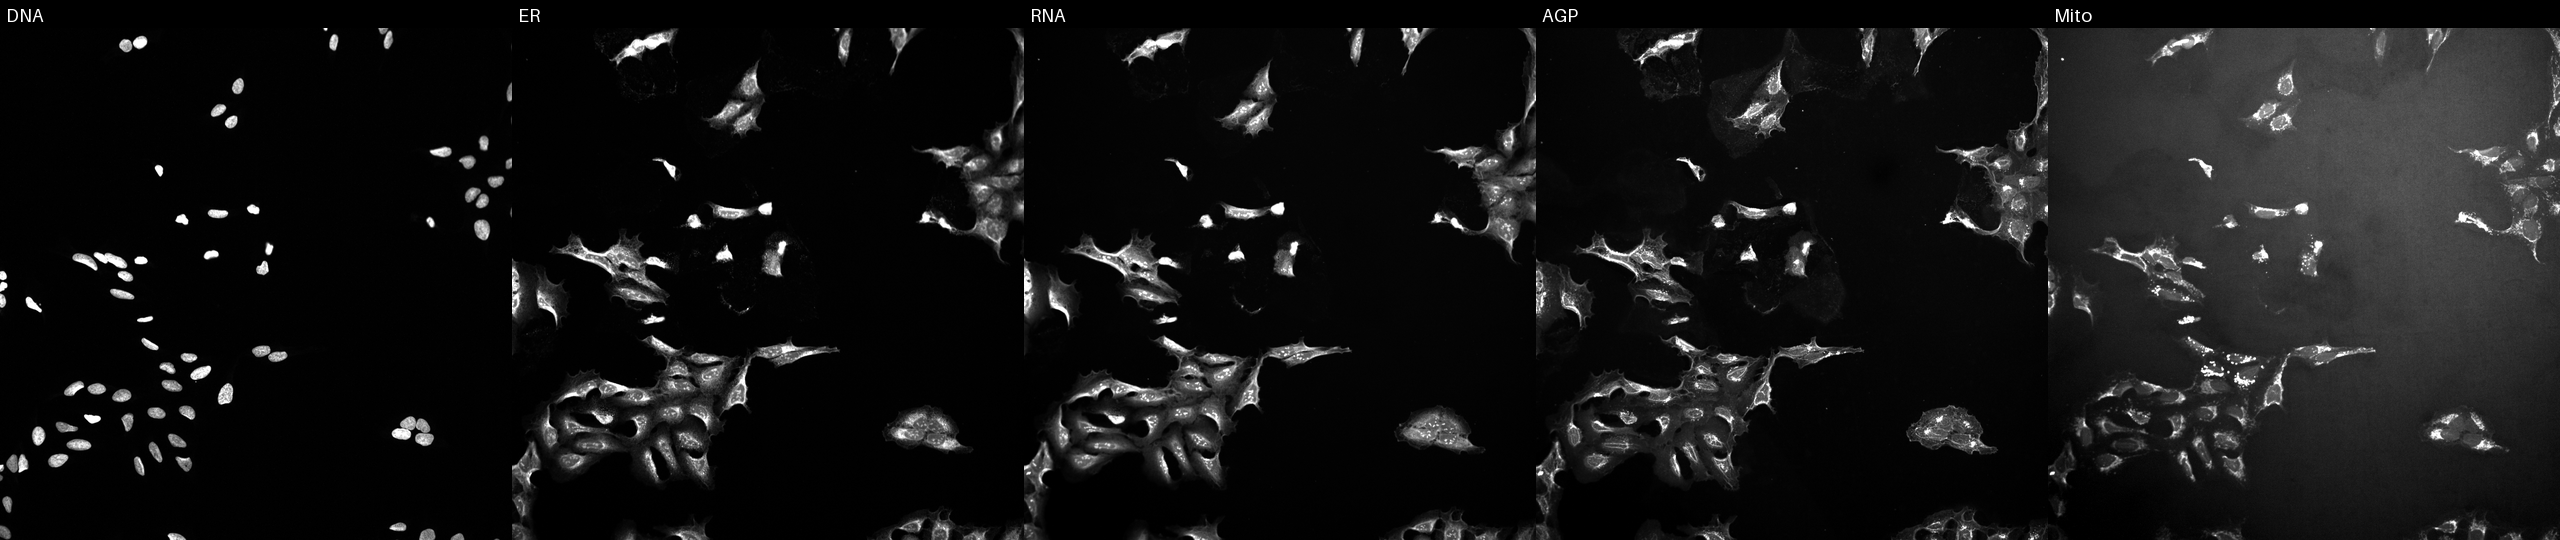
Channels (left→right): DNA, ER, RNA, AGP, and Mito. U2OS osteosarcoma cells exposed to a small-molecule compound (JUMP id JCP2022_021857). Cell Painting assay, JUMP-CP dataset.